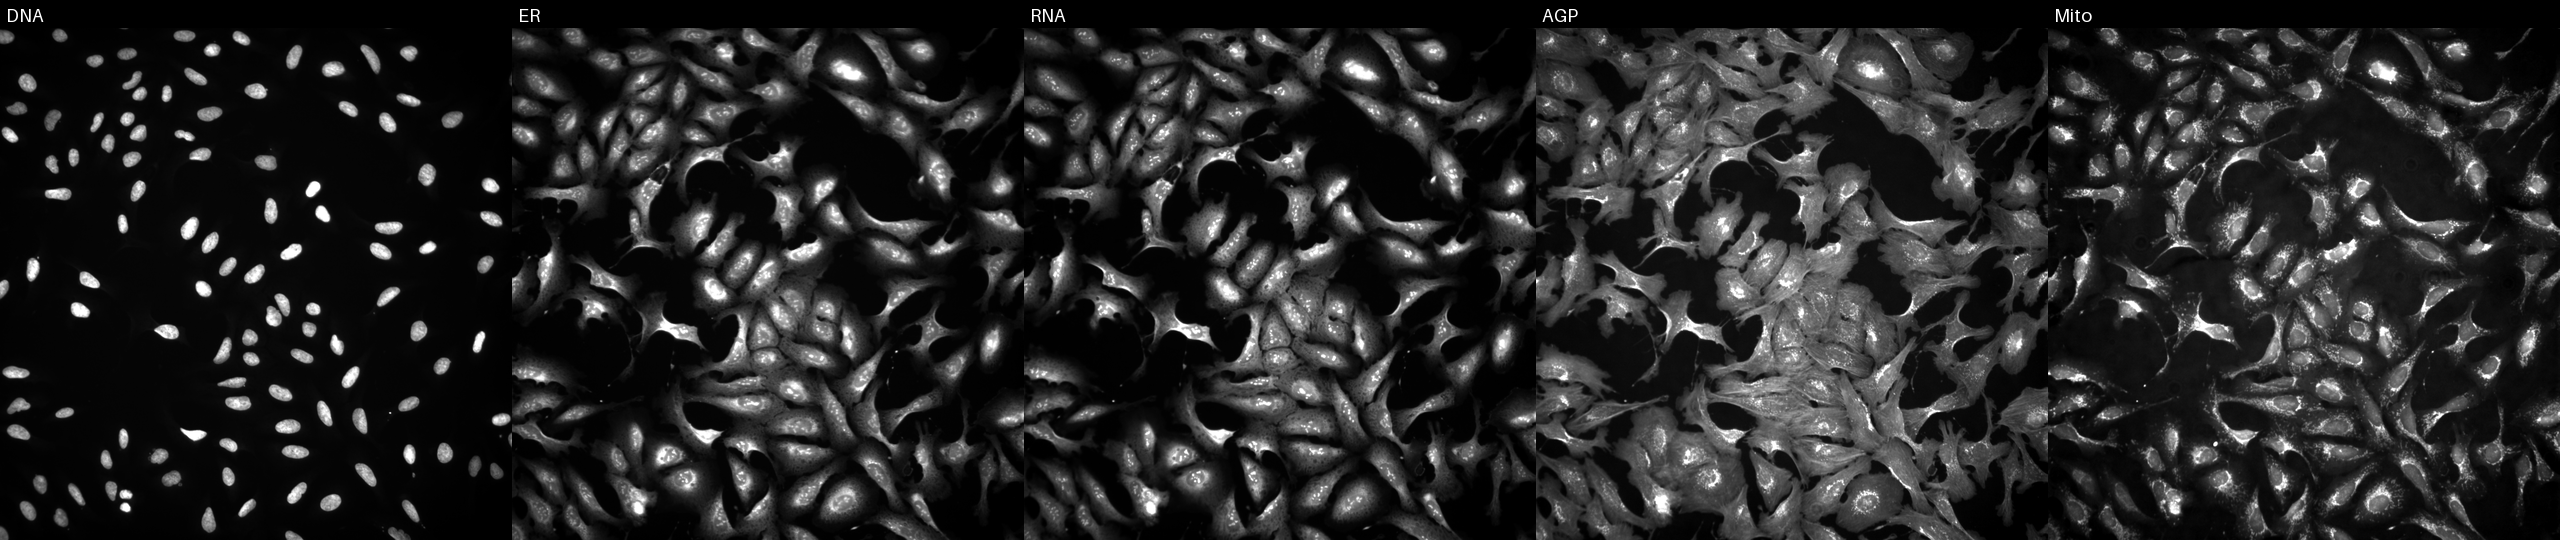
Channels (left→right): DNA (nuclei); ER (endoplasmic reticulum); RNA (nucleoli and cytoplasmic RNA); AGP (actin cytoskeleton, Golgi, and plasma membrane); Mito (mitochondria). U2OS osteosarcoma cells transduced with an ORF construct for MPP7. Cell Painting assay, JUMP-CP dataset. Source 4, plate BR00123945, well C14.